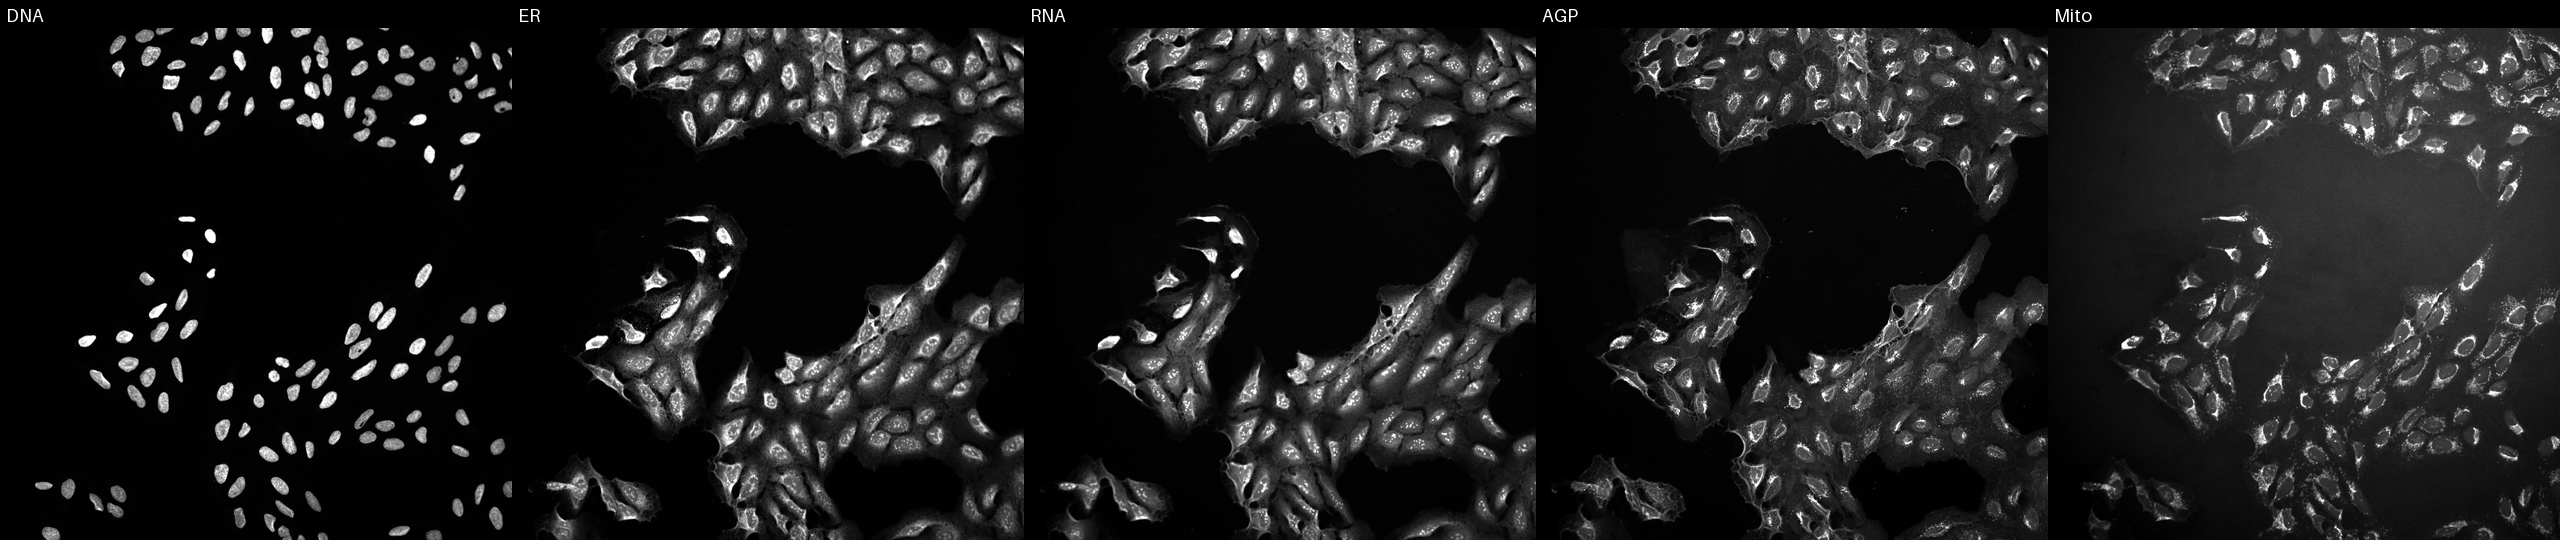
Five-channel Cell Painting image of U2OS cells perturbed with a small-molecule compound [SMILES: Cc1c[nH]c(-c2ccccc2C(C)C)nc1=NCc1ccc(-n2ccnn2)cc1] (JUMP id JCP2022_096342). Panels show, left to right, DNA (nuclei); ER (endoplasmic reticulum); RNA (nucleoli and cytoplasmic RNA); AGP (actin cytoskeleton, Golgi, and plasma membrane); Mito (mitochondria).